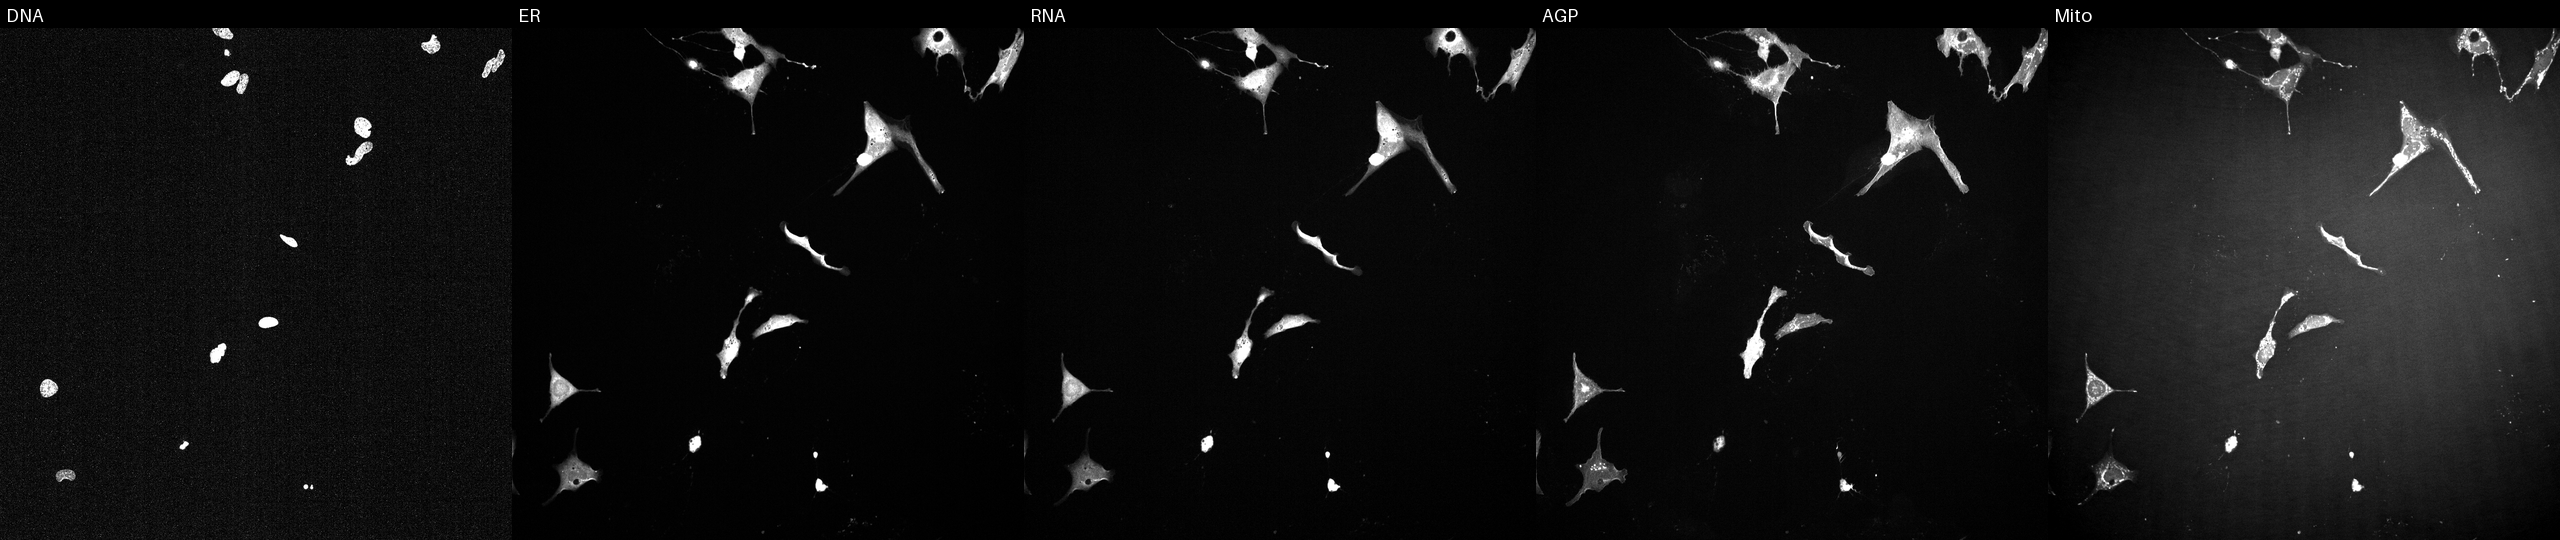
This image strip shows the five Cell Painting channels for a single field of U2OS cells exposed to a small-molecule compound (InChIKey VXBAJLGYBMTJCY-UHFFFAOYSA-N) [SMILES: CN1CC=CCCOc2cccc(c2)-c2ccnc(n2)Nc2cccc(c2)C1] (JUMP id JCP2022_096865). Channels (left→right): DNA, ER, RNA, AGP, and Mito.